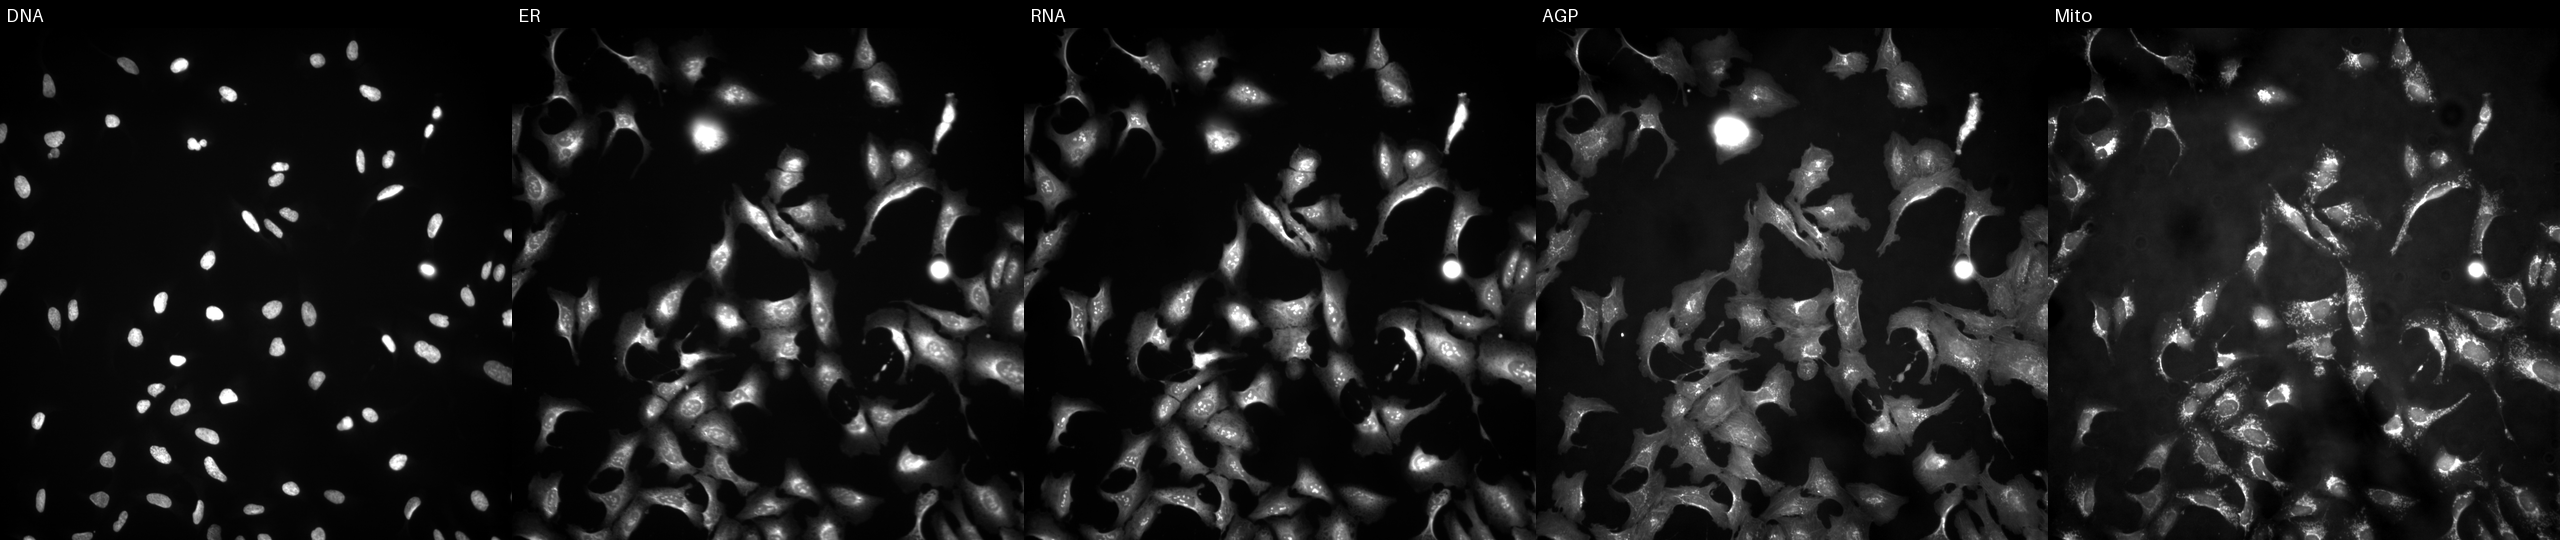
From left to right: DNA (nuclei); ER (endoplasmic reticulum); RNA (nucleoli and cytoplasmic RNA); AGP (actin cytoskeleton, Golgi, and plasma membrane); Mito (mitochondria). U2OS osteosarcoma cells with NDUFS7 overexpressed (ORF) (JUMP id JCP2022_909372). Cell Painting assay, JUMP-CP dataset. Source 4, plate BR00121543, well P16.